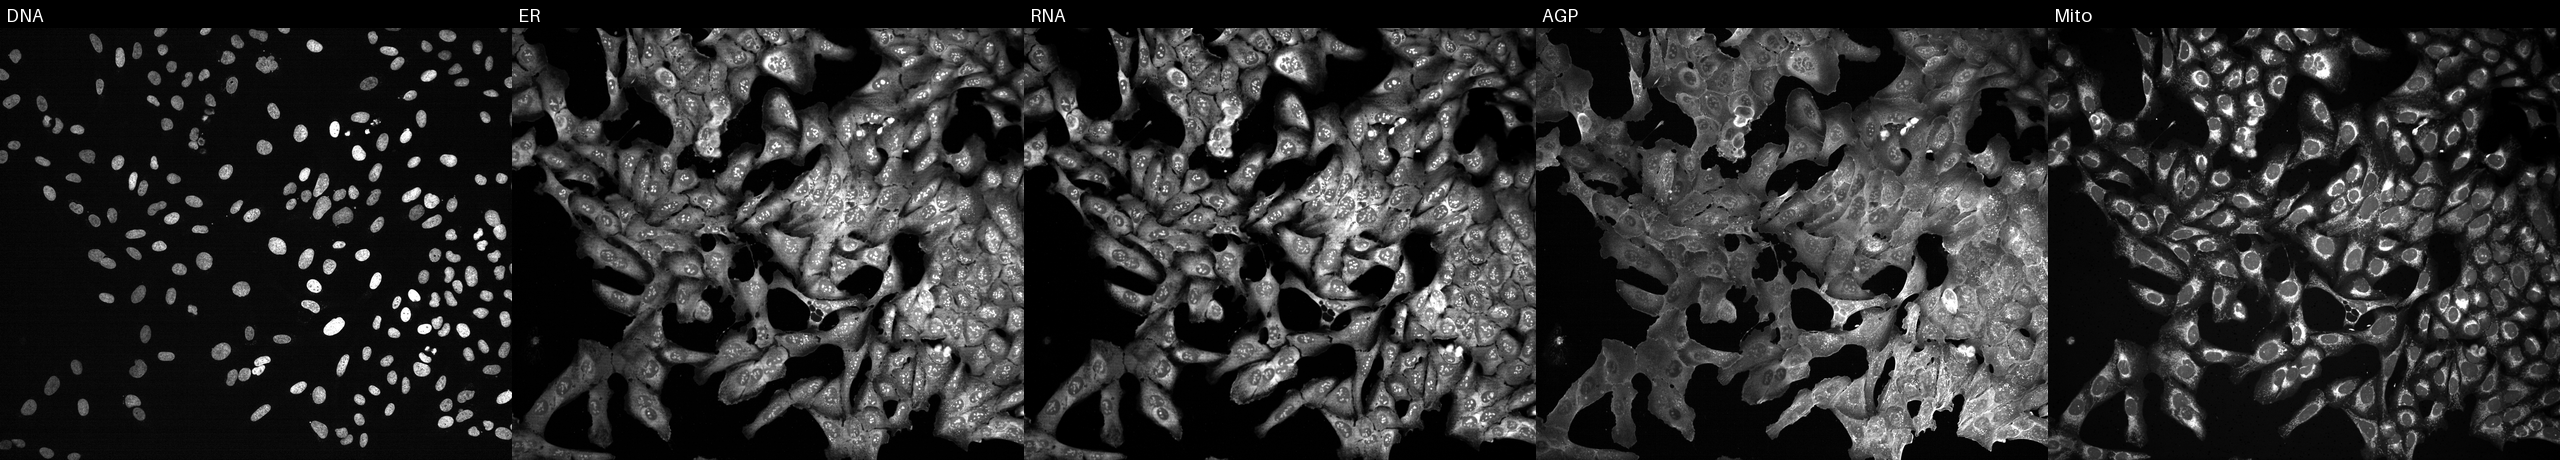
Channels (left→right): DNA, ER, RNA, AGP, and Mito. U2OS osteosarcoma cells CRISPR-edited to disrupt MMP25. Cell Painting assay, JUMP-CP dataset. Source 13, plate CP-CC9-R6-19, well A15.